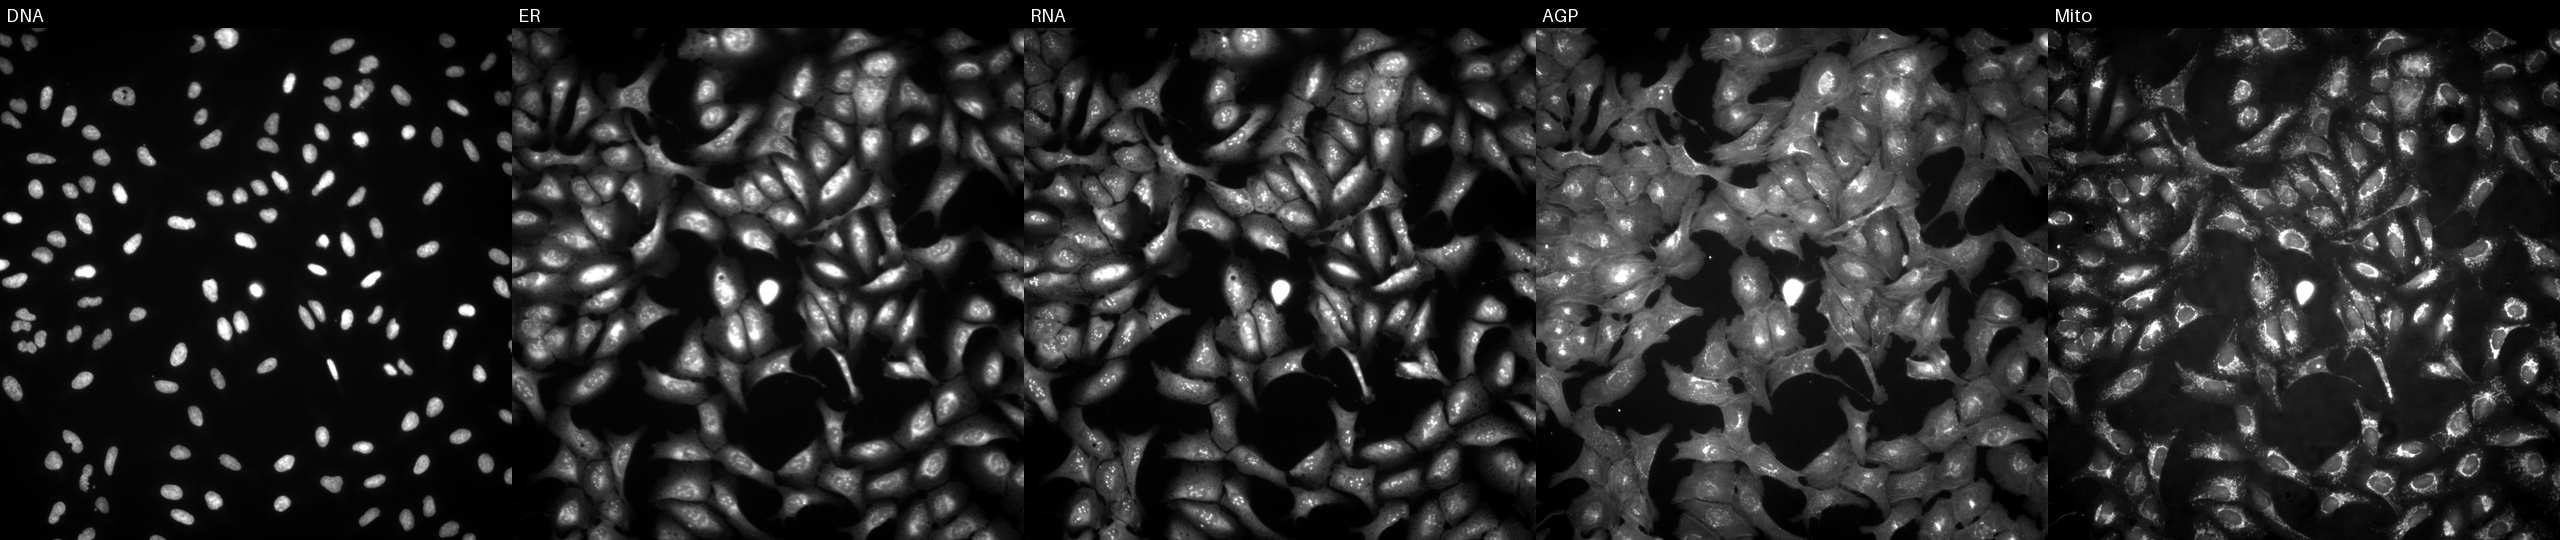
High-content fluorescence microscopy (Cell Painting). Cell line: U2OS. Perturbation: with RABGAP1L overexpressed (ORF) (JUMP id JCP2022_914672). Panels show, left to right, Hoechst 33342, concanavalin A, SYTO 14, phalloidin and WGA, MitoTracker.